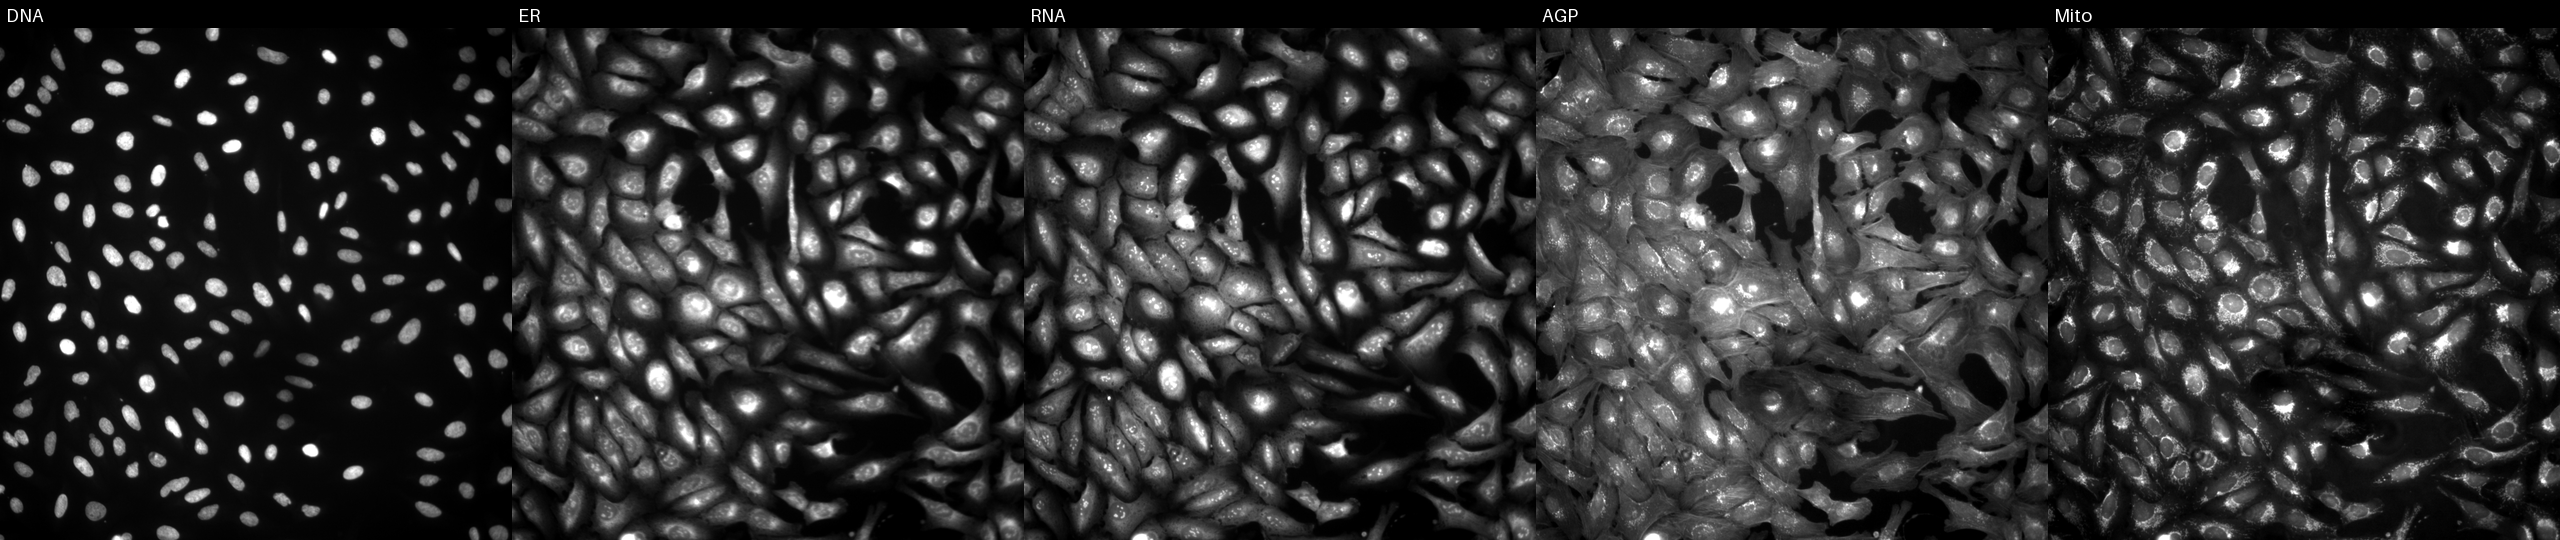
Five-channel Cell Painting image of U2OS cells transduced with an ORF construct for VRTN. Channels (left→right): DNA, ER, RNA, AGP, and Mito. Source 4, plate BR00124790, well A13.